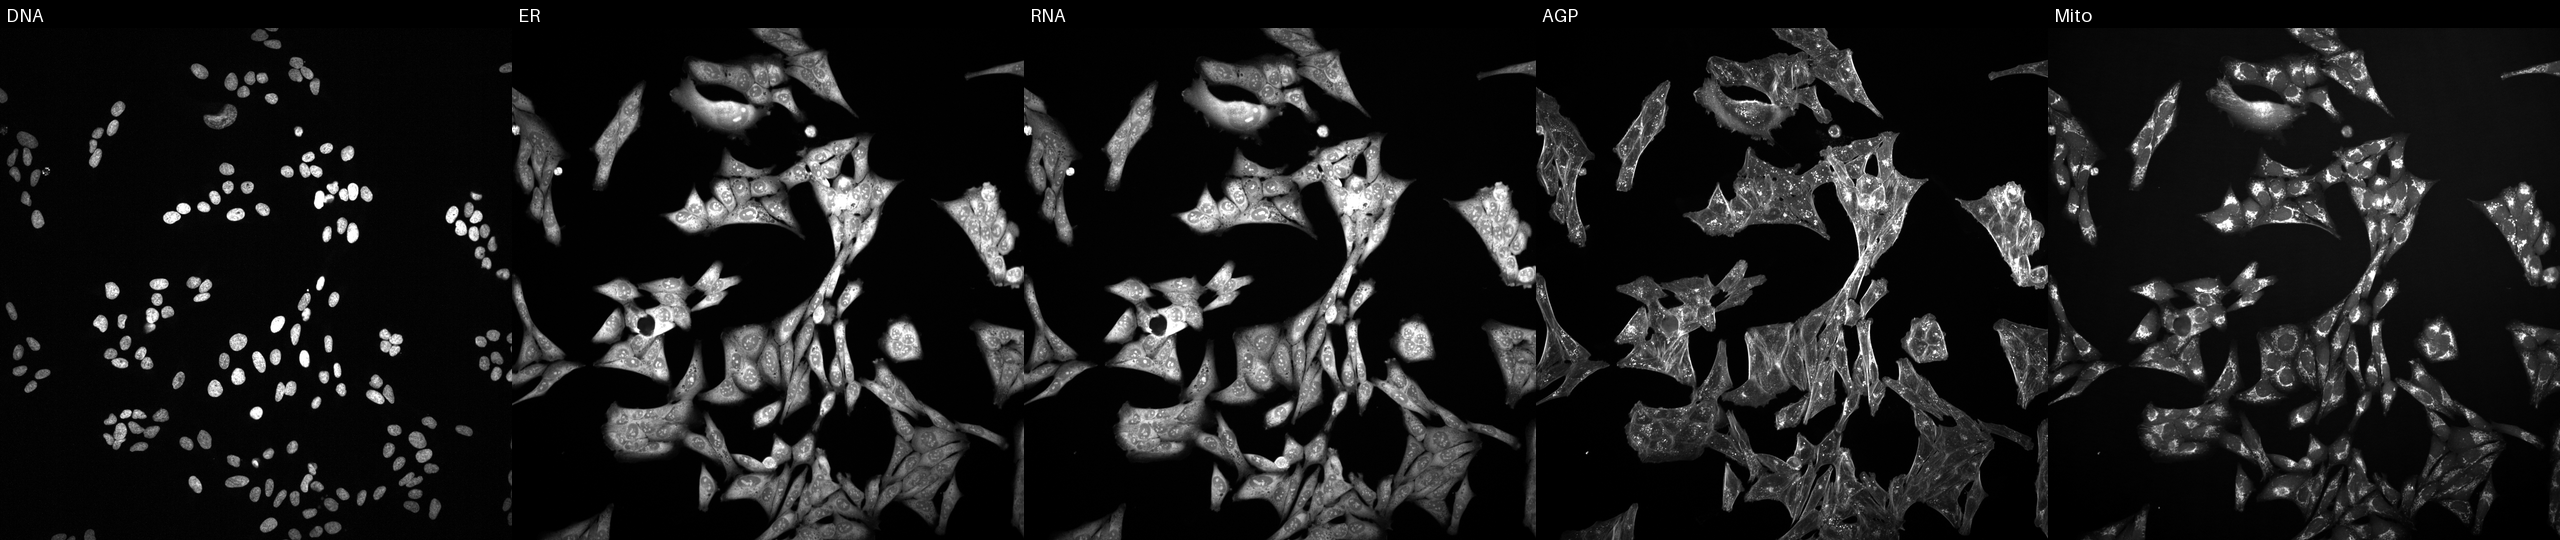
U2OS cells, Cell Painting assay, perturbed with a small-molecule compound (InChIKey KJNNWYBAOPXVJY-UHFFFAOYSA-N) (JUMP id JCP2022_045036). From left to right: Hoechst 33342, concanavalin A, SYTO 14, phalloidin and WGA, MitoTracker. Each panel is percentile-stretched 16-bit fluorescence.